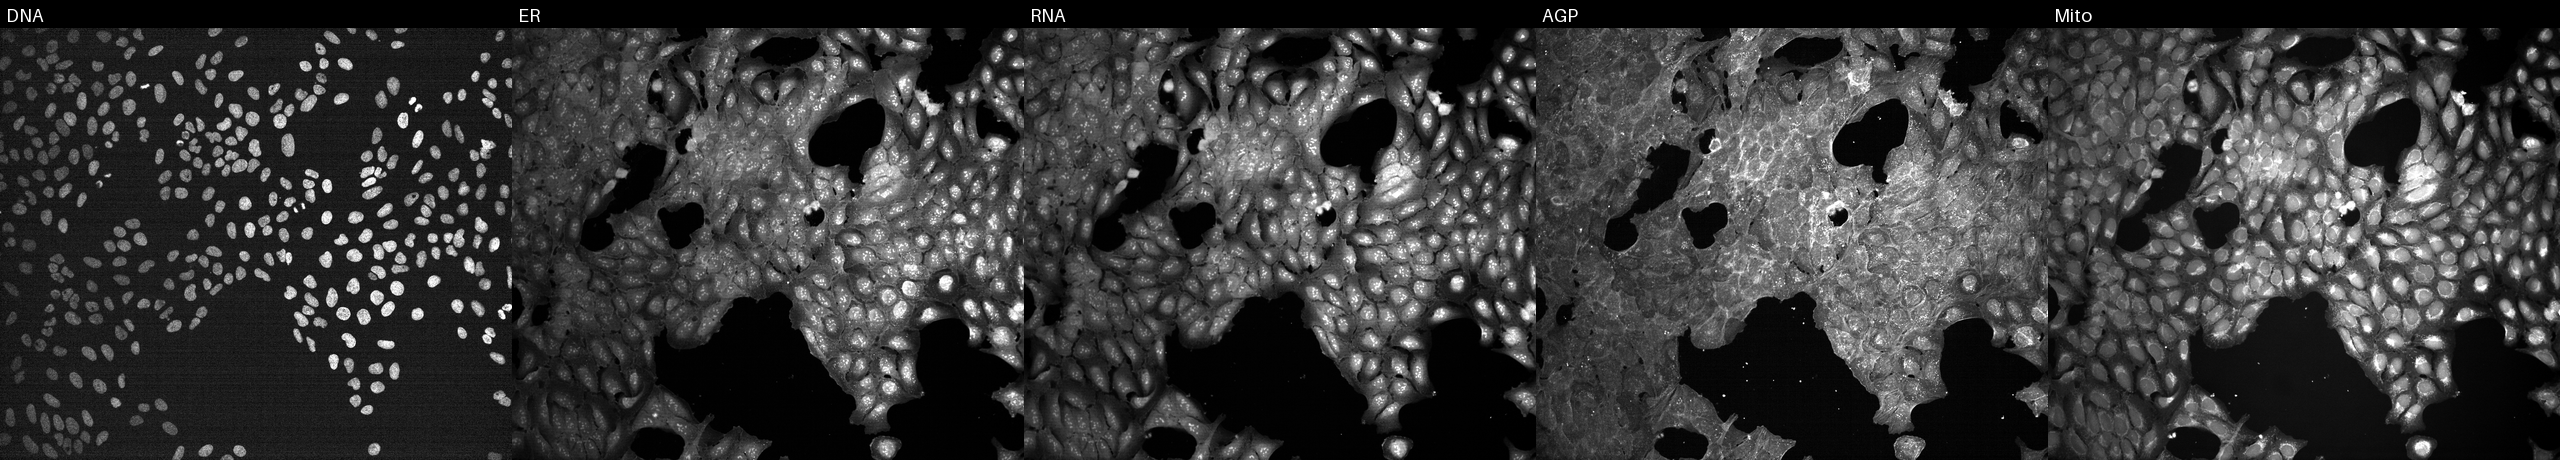
This image strip shows the five Cell Painting channels for a single field of U2OS cells exposed to DMSO alone as a negative control (JUMP id JCP2022_033924). Channels (left→right): Hoechst 33342, concanavalin A, SYTO 14, phalloidin and WGA, MitoTracker.